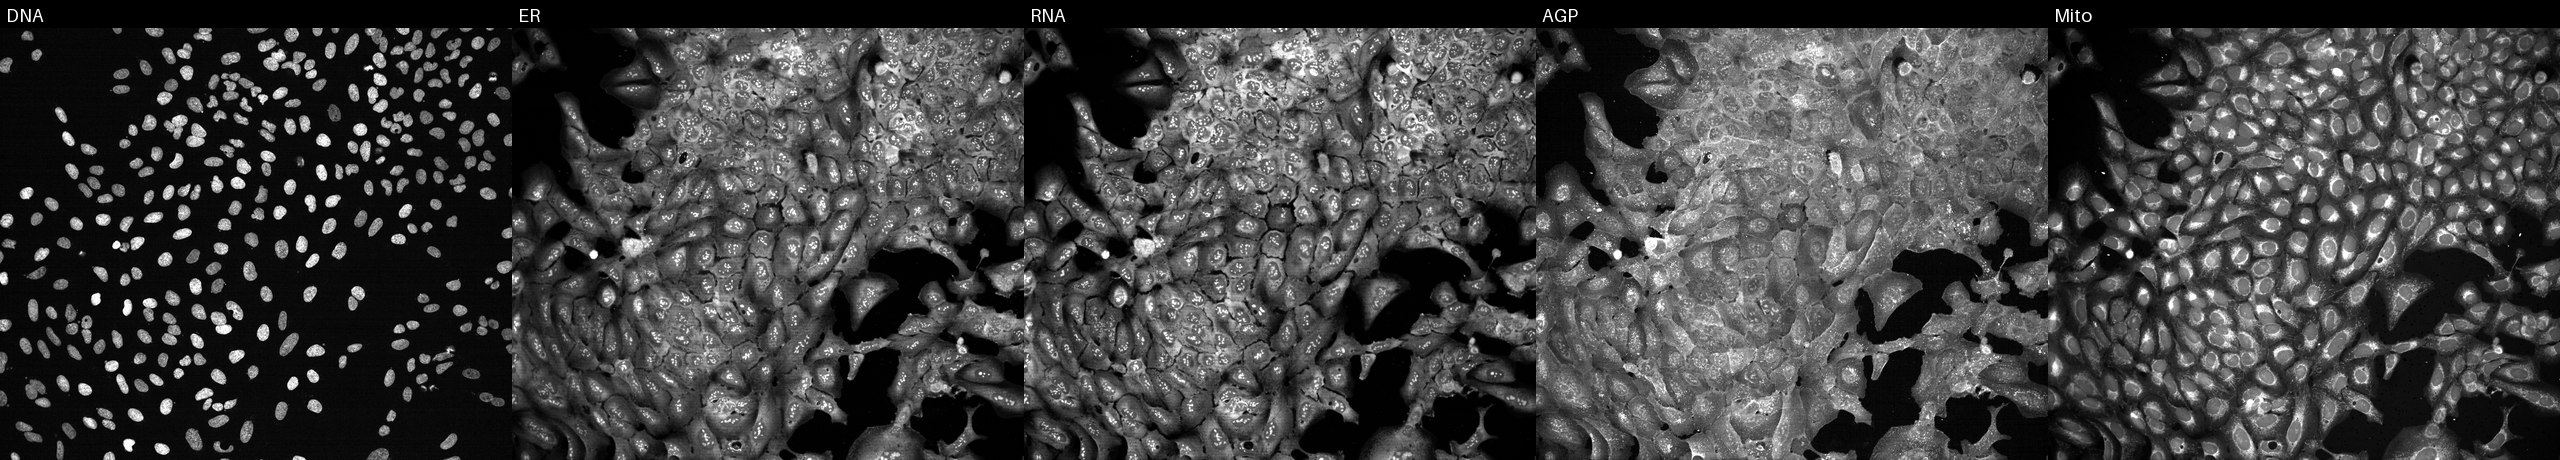
This image strip shows the five Cell Painting channels for a single field of U2OS cells CRISPR-edited to disrupt EEF1B2 (JUMP id JCP2022_802009). The five panels, left to right, show DNA, ER, RNA, AGP, and Mito.